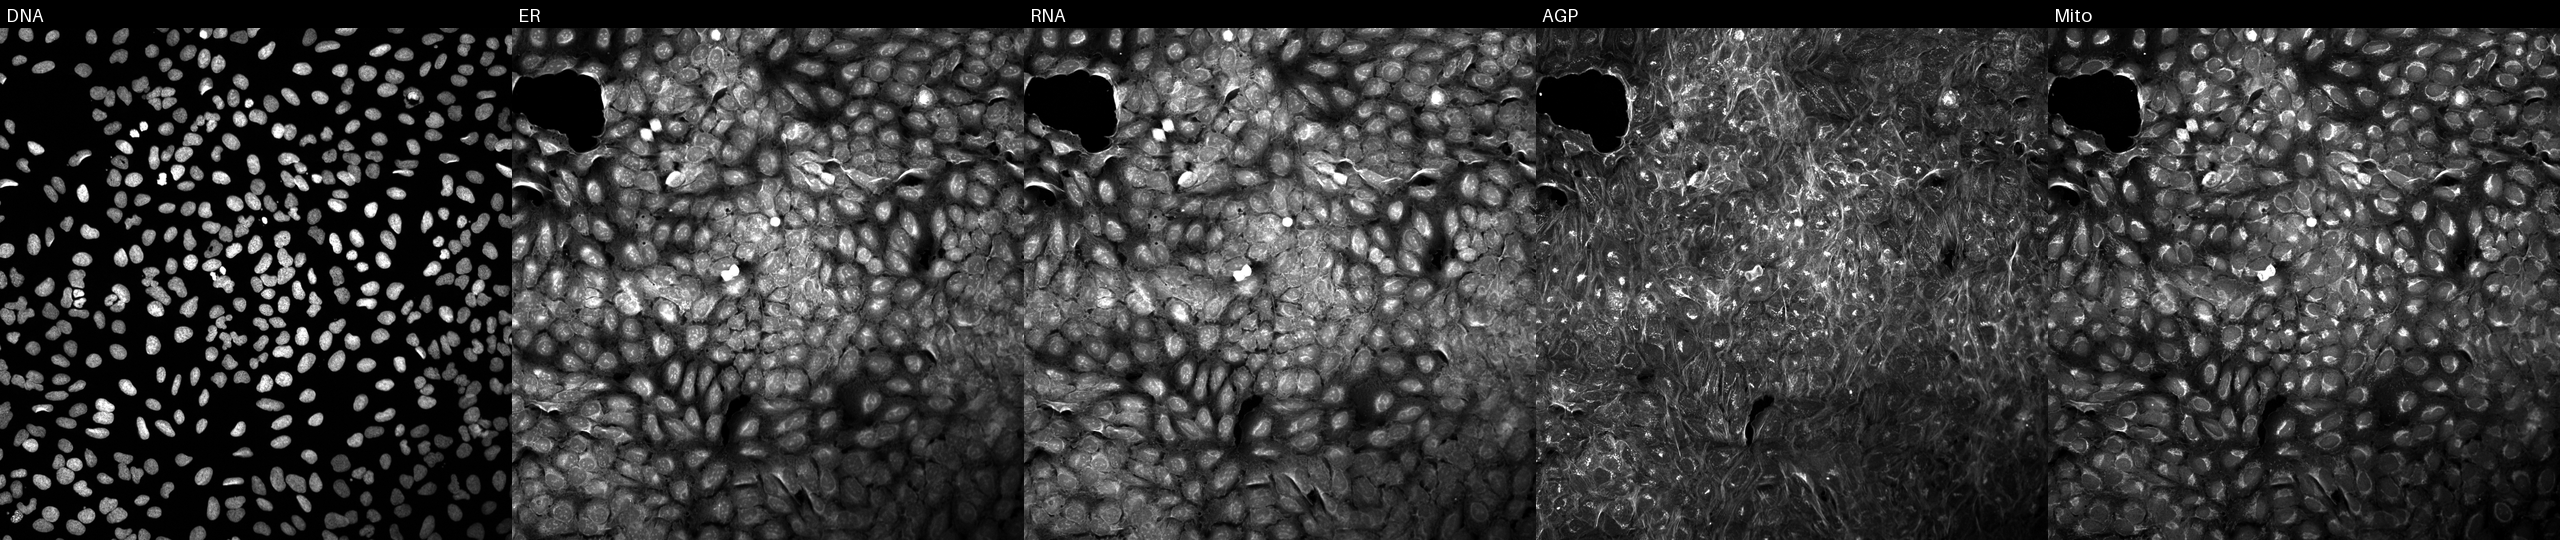
Channels (left→right): DNA, ER, RNA, AGP, and Mito. U2OS osteosarcoma cells treated with a small-molecule compound (InChIKey FIVXJRDLPFVERH-UHFFFAOYSA-N). Cell Painting assay, JUMP-CP dataset.